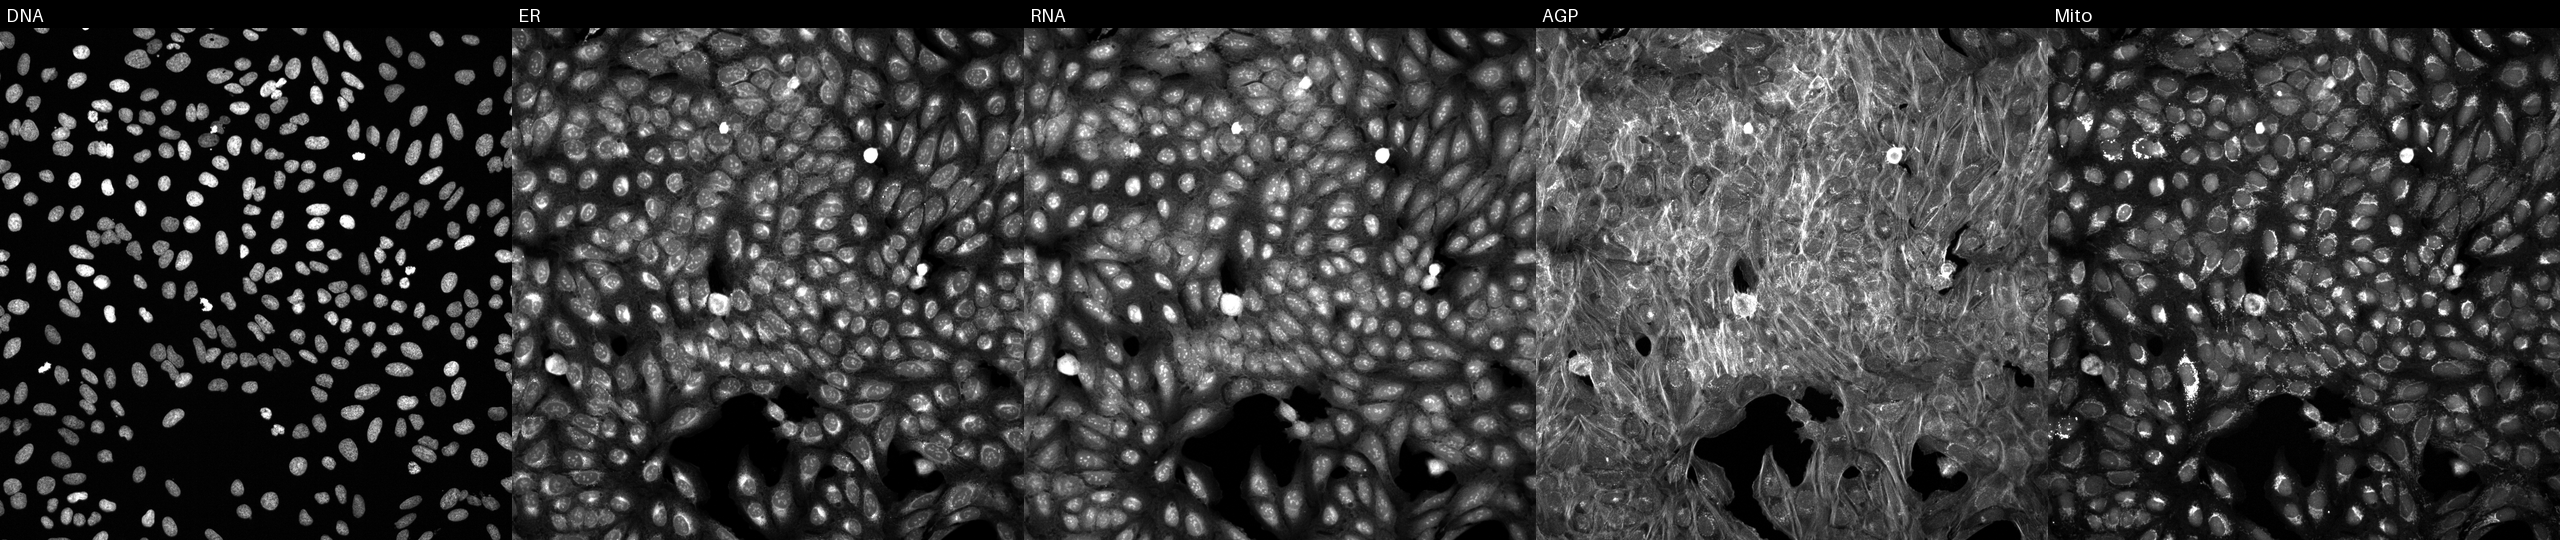
Channels (left→right): Hoechst 33342, concanavalin A, SYTO 14, phalloidin and WGA, MitoTracker. U2OS osteosarcoma cells exposed to DMSO alone as a negative control. Cell Painting assay, JUMP-CP dataset.